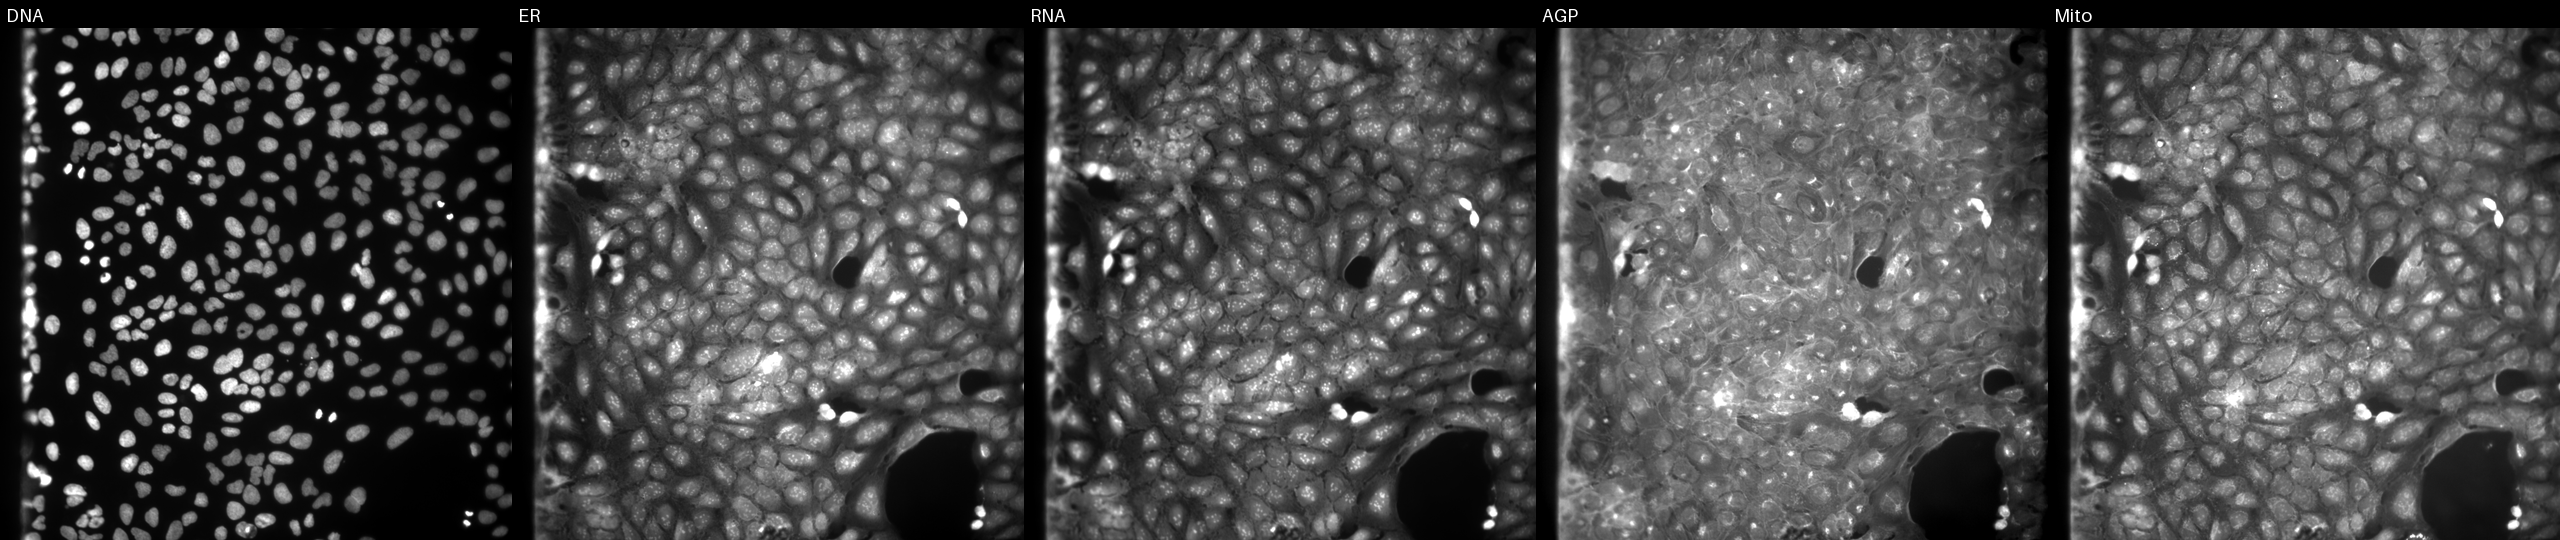
High-content fluorescence microscopy (Cell Painting). Cell line: U2OS. Perturbation: perturbed with a small-molecule compound (InChIKey IAUYIKVARNQVHK-UHFFFAOYSA-N) (JUMP id JCP2022_033890). Channels (left→right): DNA (nuclei); ER (endoplasmic reticulum); RNA (nucleoli and cytoplasmic RNA); AGP (actin cytoskeleton, Golgi, and plasma membrane); Mito (mitochondria).